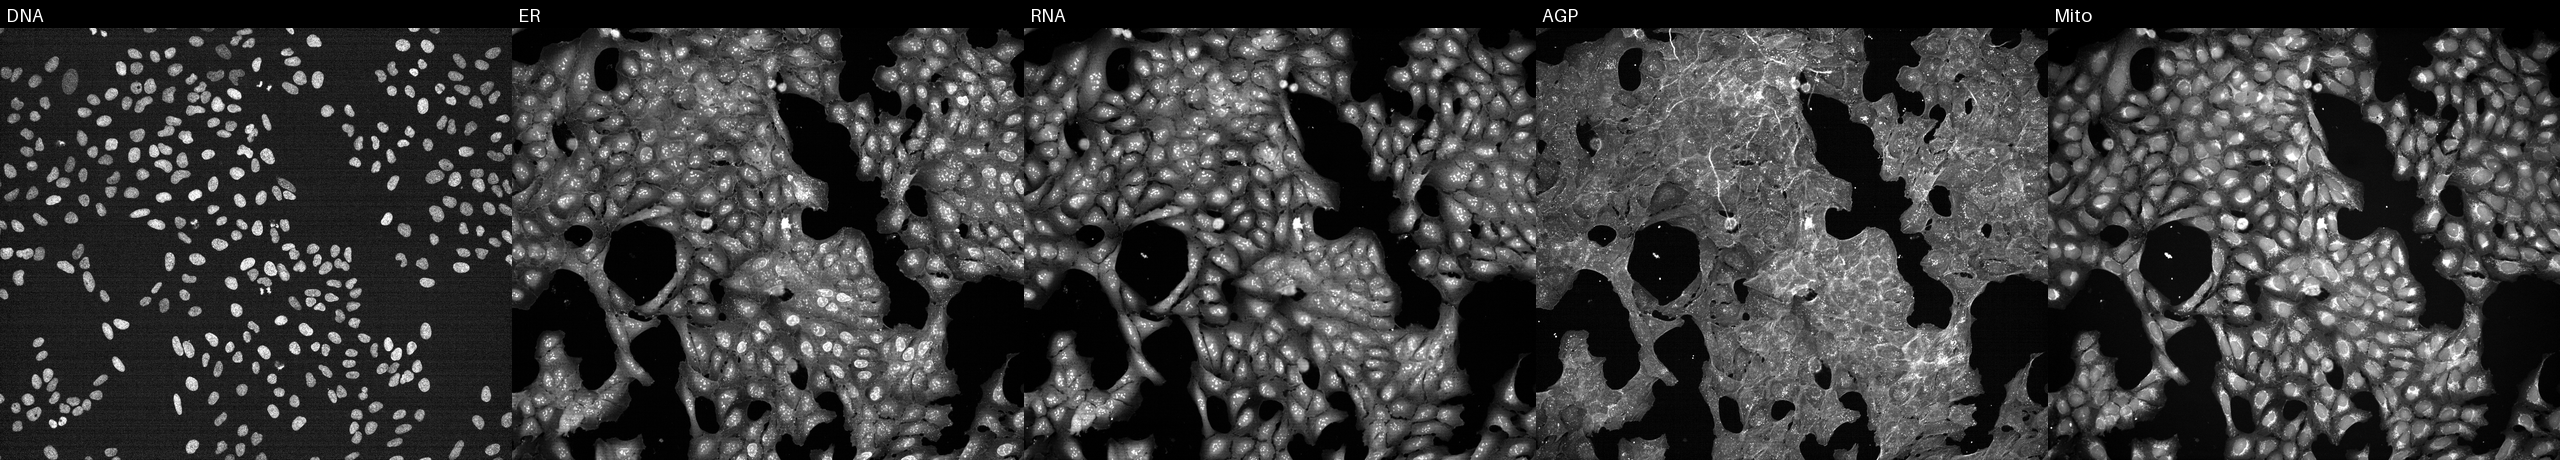
This image strip shows the five Cell Painting channels for a single field of U2OS cells exposed to a small-molecule compound (InChIKey CKTSBUTUHBMZGZ-UHFFFAOYSA-N) (JUMP id JCP2022_011759). From left to right: DNA (nuclei); ER (endoplasmic reticulum); RNA (nucleoli and cytoplasmic RNA); AGP (actin cytoskeleton, Golgi, and plasma membrane); Mito (mitochondria).